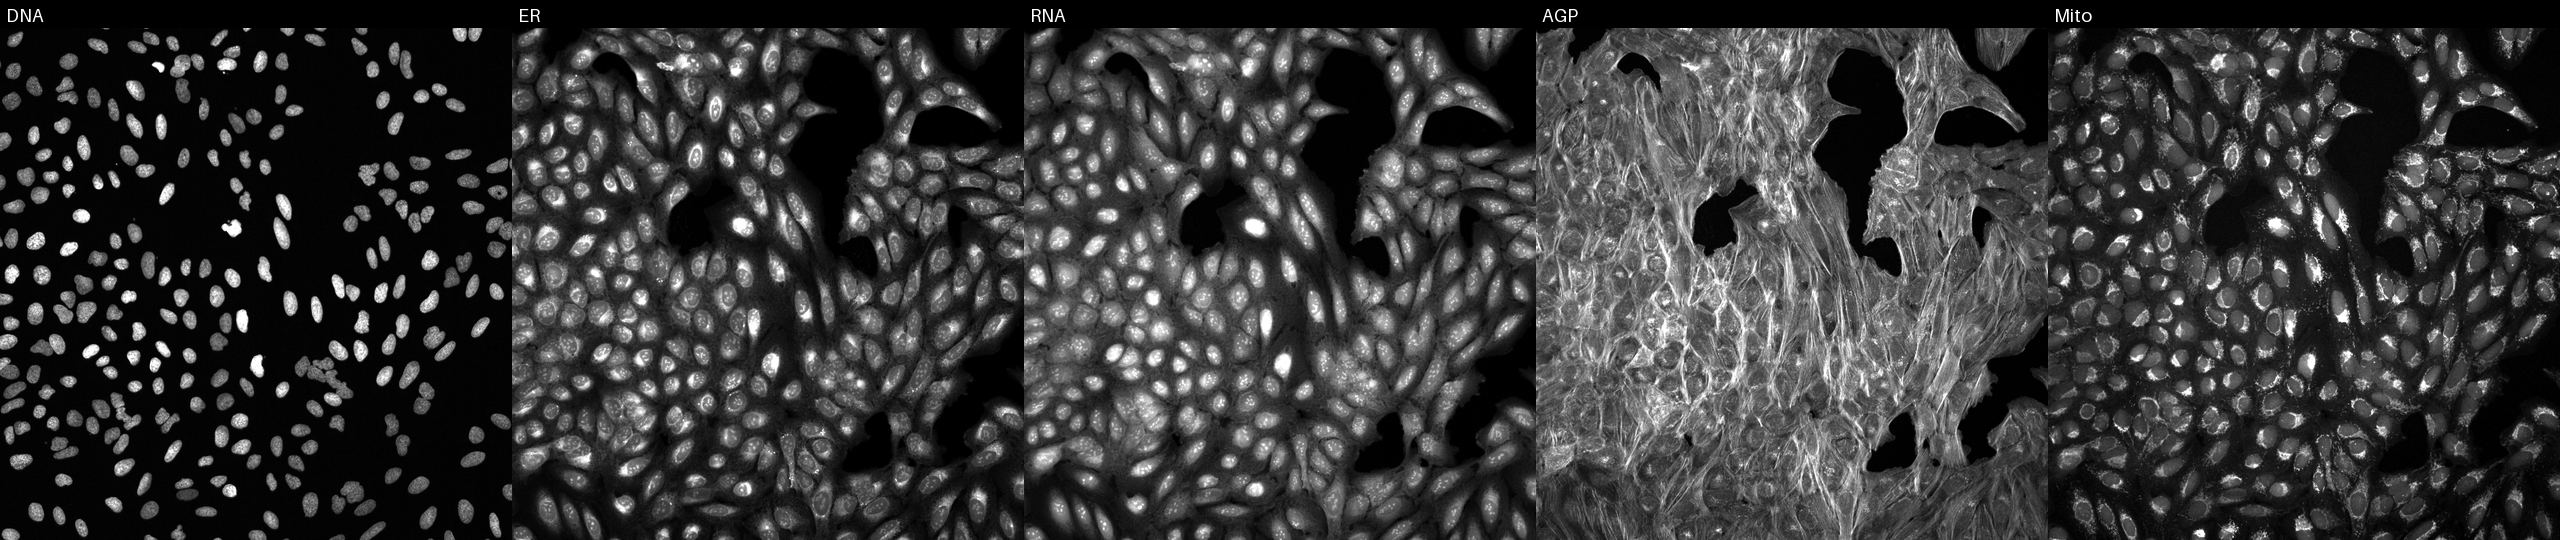
Five-channel Cell Painting image of U2OS cells treated with DMSO vehicle only (negative control). Panels show, left to right, DNA, ER, RNA, AGP, and Mito. Source 6, plate 110000293093, well F05.